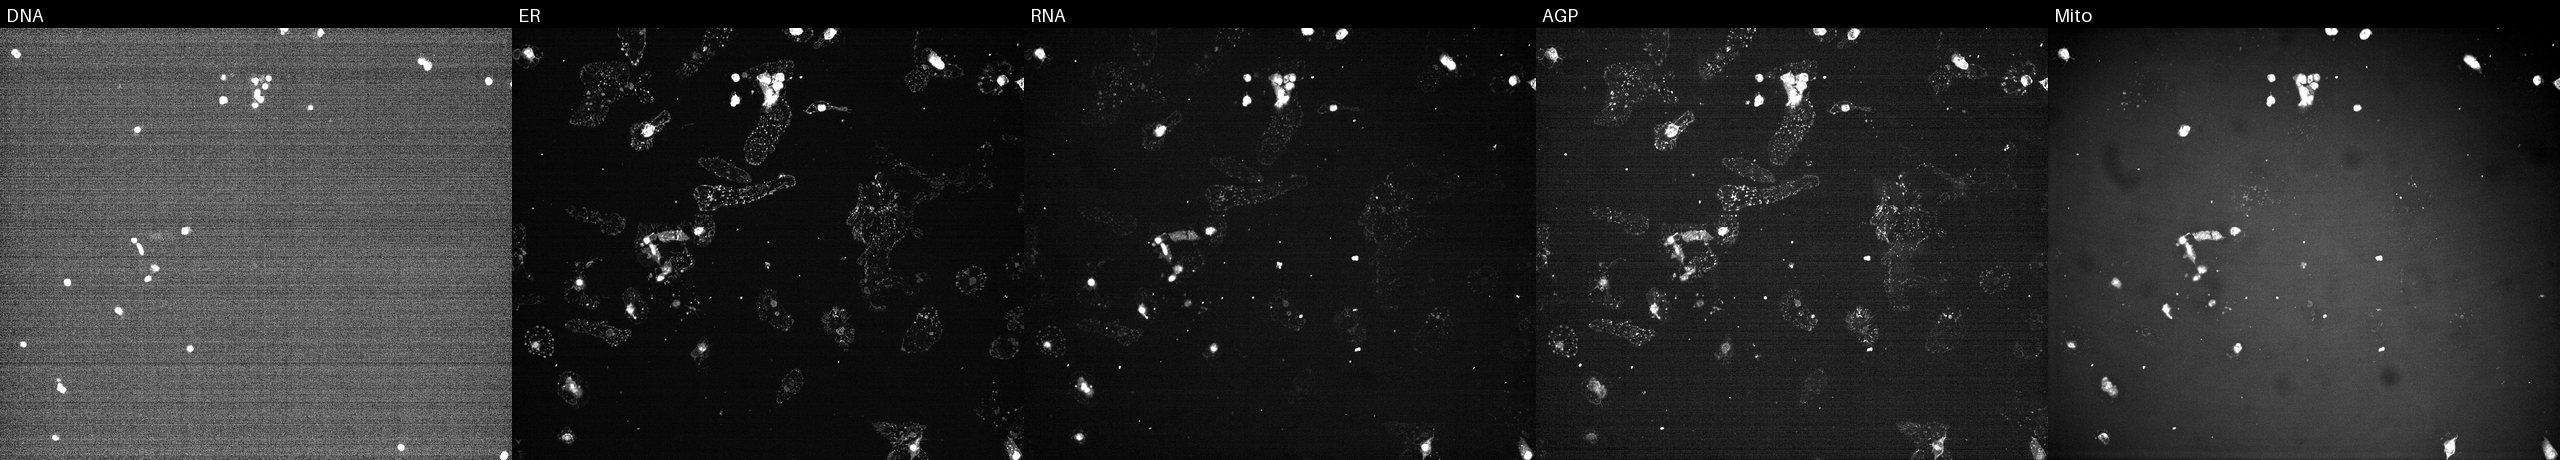
Five-channel Cell Painting image of U2OS cells exposed to a small-molecule compound (InChIKey CANBMWXJDLUDFF-UHFFFAOYSA-N) [SMILES: Cc1ccc(N=C2CC(=O)c3sc(C)nc3C2=O)cc1] (JUMP id JCP2022_009867). The five panels, left to right, show Hoechst 33342, concanavalin A, SYTO 14, phalloidin and WGA, MitoTracker. Source 7, plate CP2-SC1-25, well P03.